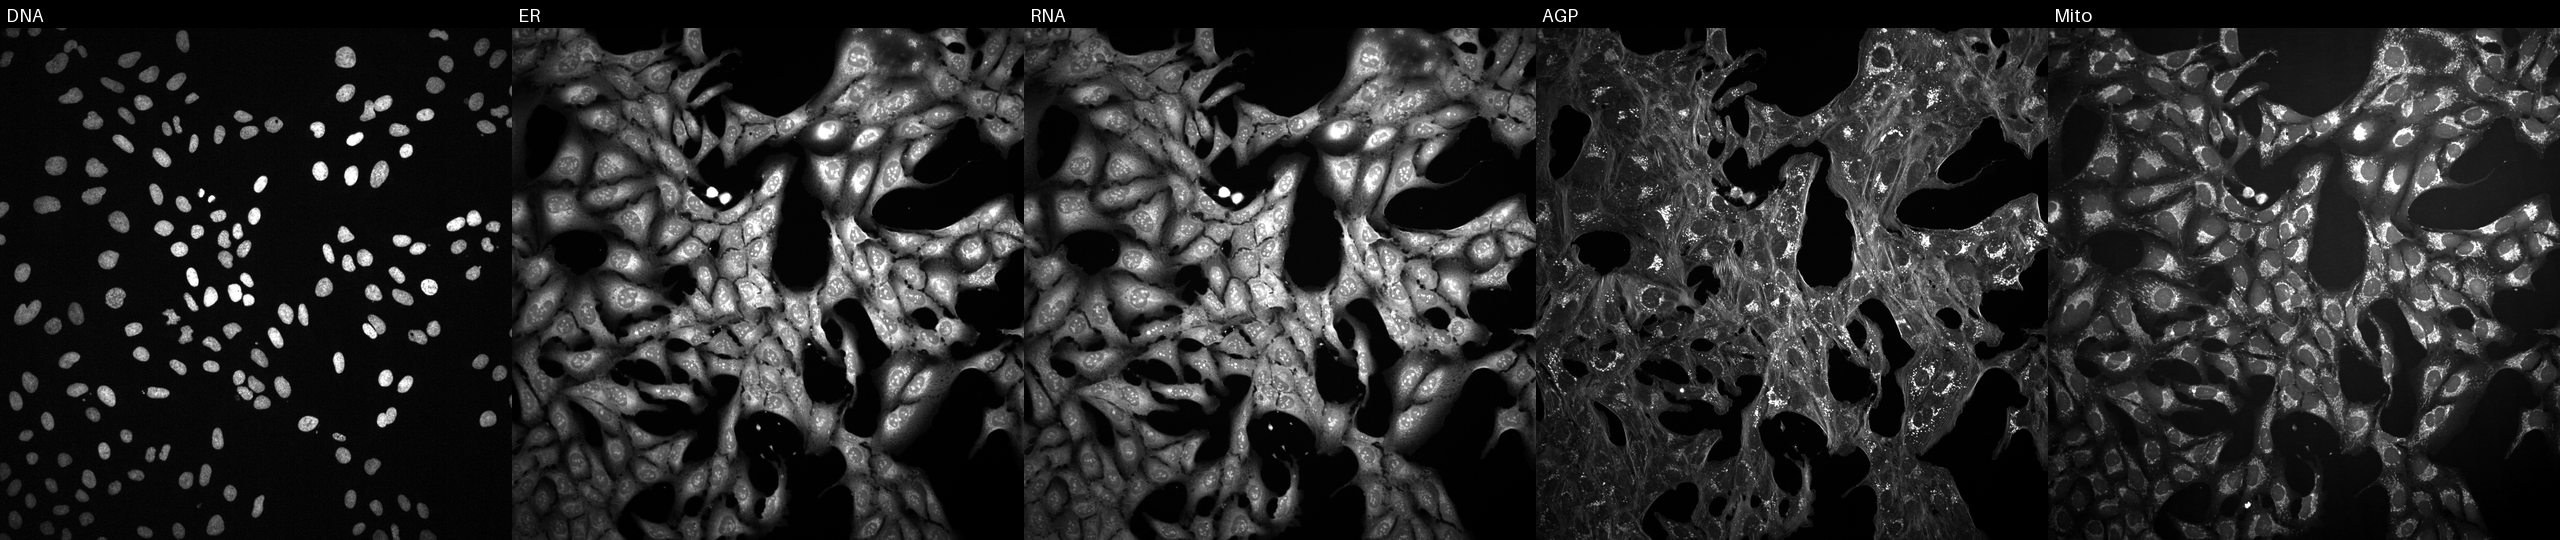
JUMP Cell Painting — TARGET2 plate. U2OS cells exposed to a small-molecule compound (InChIKey ZYVXTMKTGDARKR-UHFFFAOYSA-N). Panels show, left to right, DNA, ER, RNA, AGP, and Mito. Source 2, plate 1053597936, well J09.